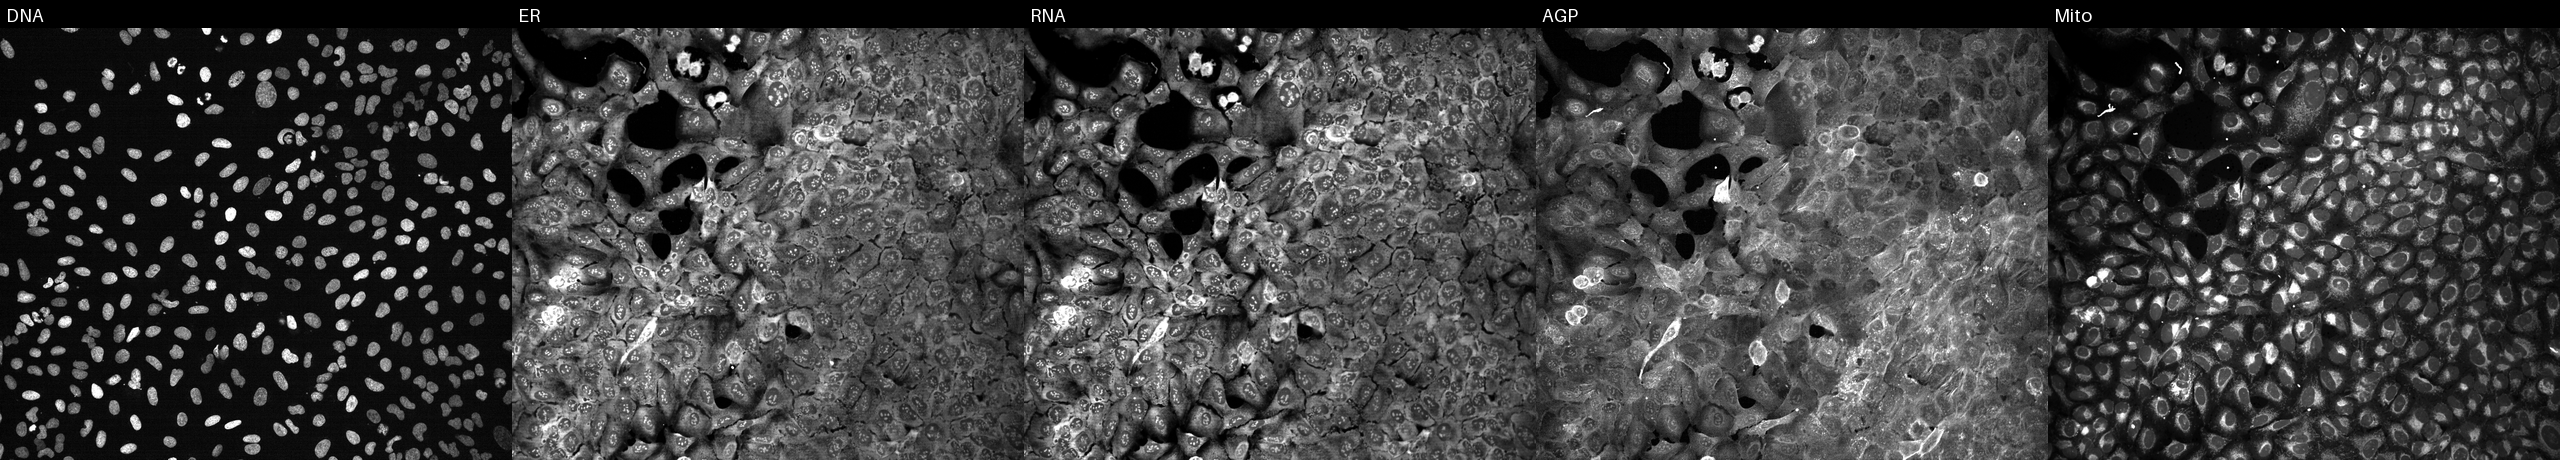
U2OS cells, Cell Painting assay, following CRISPR knockout of BAX. From left to right: DNA (nuclei); ER (endoplasmic reticulum); RNA (nucleoli and cytoplasmic RNA); AGP (actin cytoskeleton, Golgi, and plasma membrane); Mito (mitochondria). Each panel is percentile-stretched 16-bit fluorescence. Source 13, plate CP-CC9-R2-01, well J21.